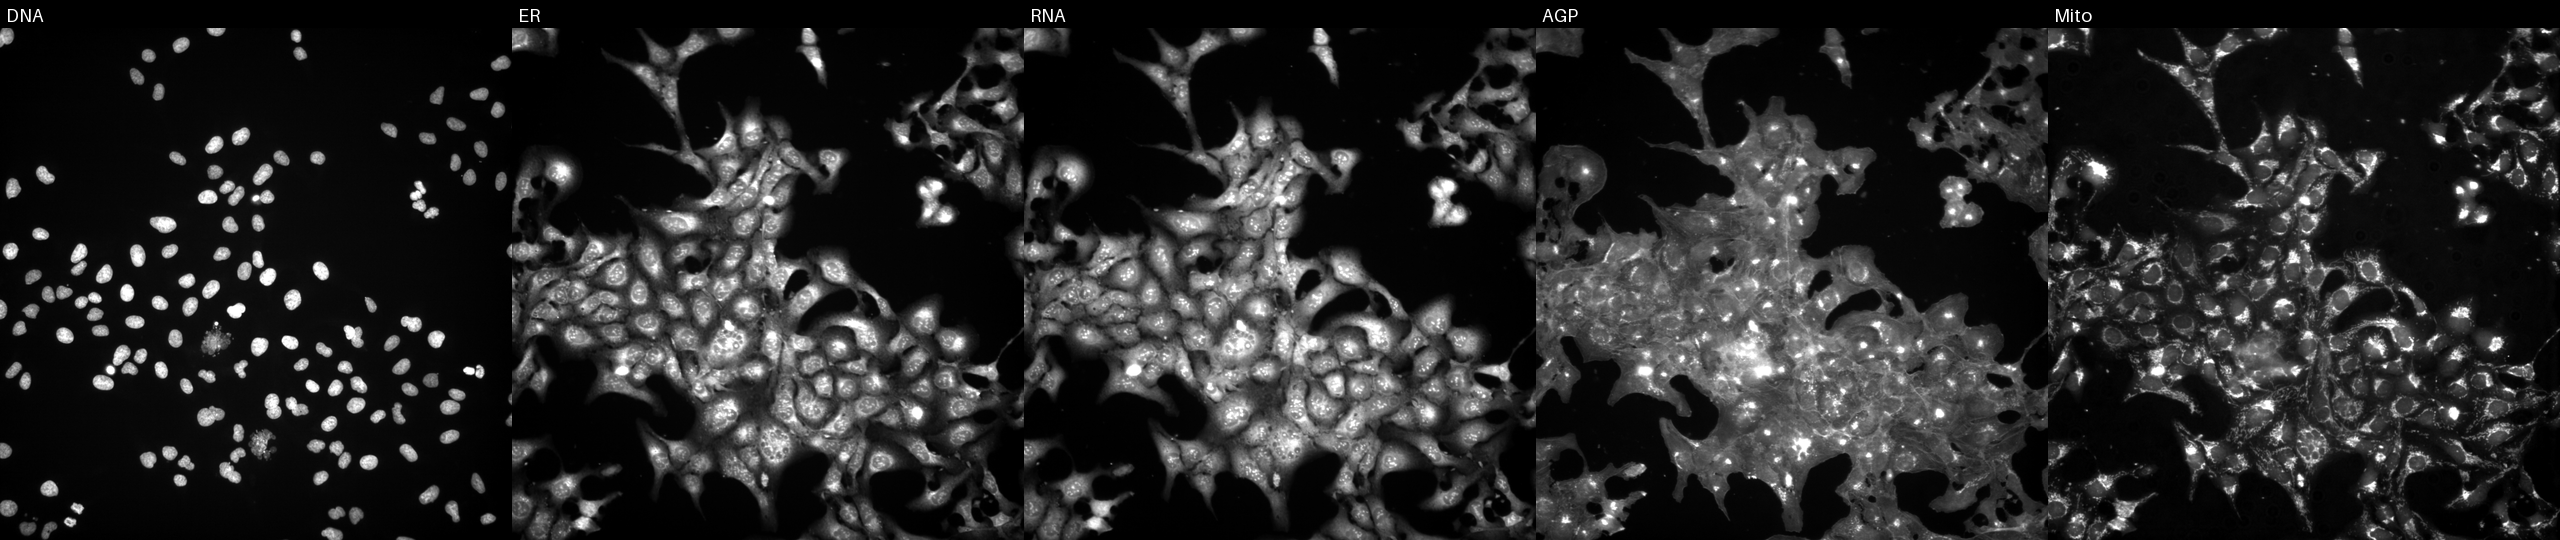
High-content fluorescence microscopy (Cell Painting). Cell line: U2OS. Perturbation: exposed to a small-molecule compound (InChIKey GDVRVPIXWXOKQO-UHFFFAOYSA-N). From left to right: DNA (nuclei); ER (endoplasmic reticulum); RNA (nucleoli and cytoplasmic RNA); AGP (actin cytoskeleton, Golgi, and plasma membrane); Mito (mitochondria).